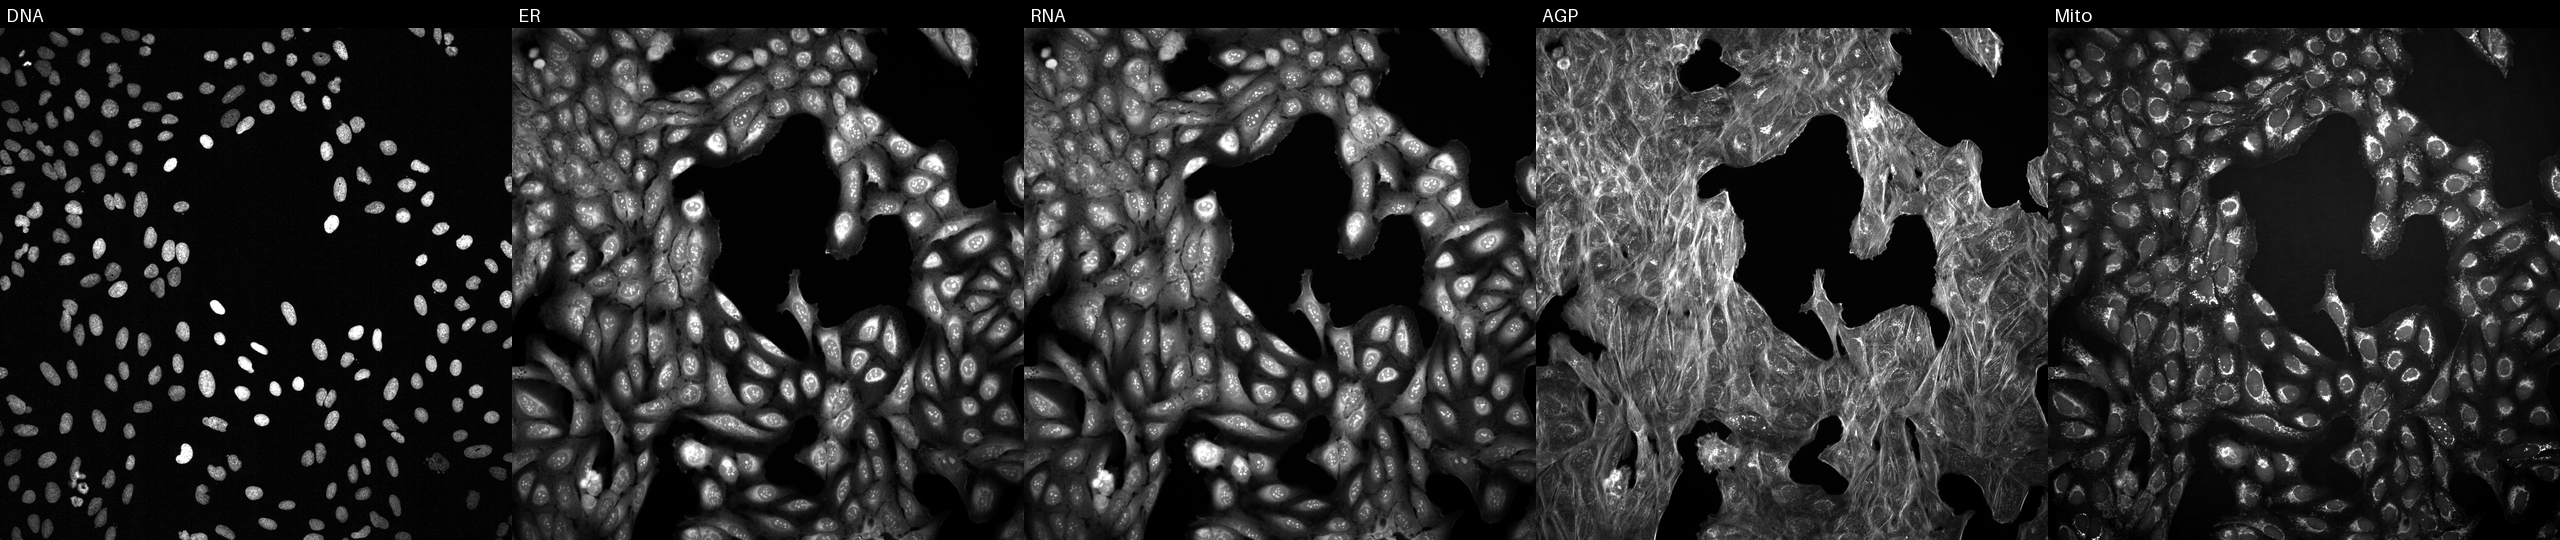
High-content fluorescence microscopy (Cell Painting). Cell line: U2OS. Perturbation: with an unidentified perturbation (not annotated in JUMP metadata). Channels (left→right): DNA (nuclei); ER (endoplasmic reticulum); RNA (nucleoli and cytoplasmic RNA); AGP (actin cytoskeleton, Golgi, and plasma membrane); Mito (mitochondria).